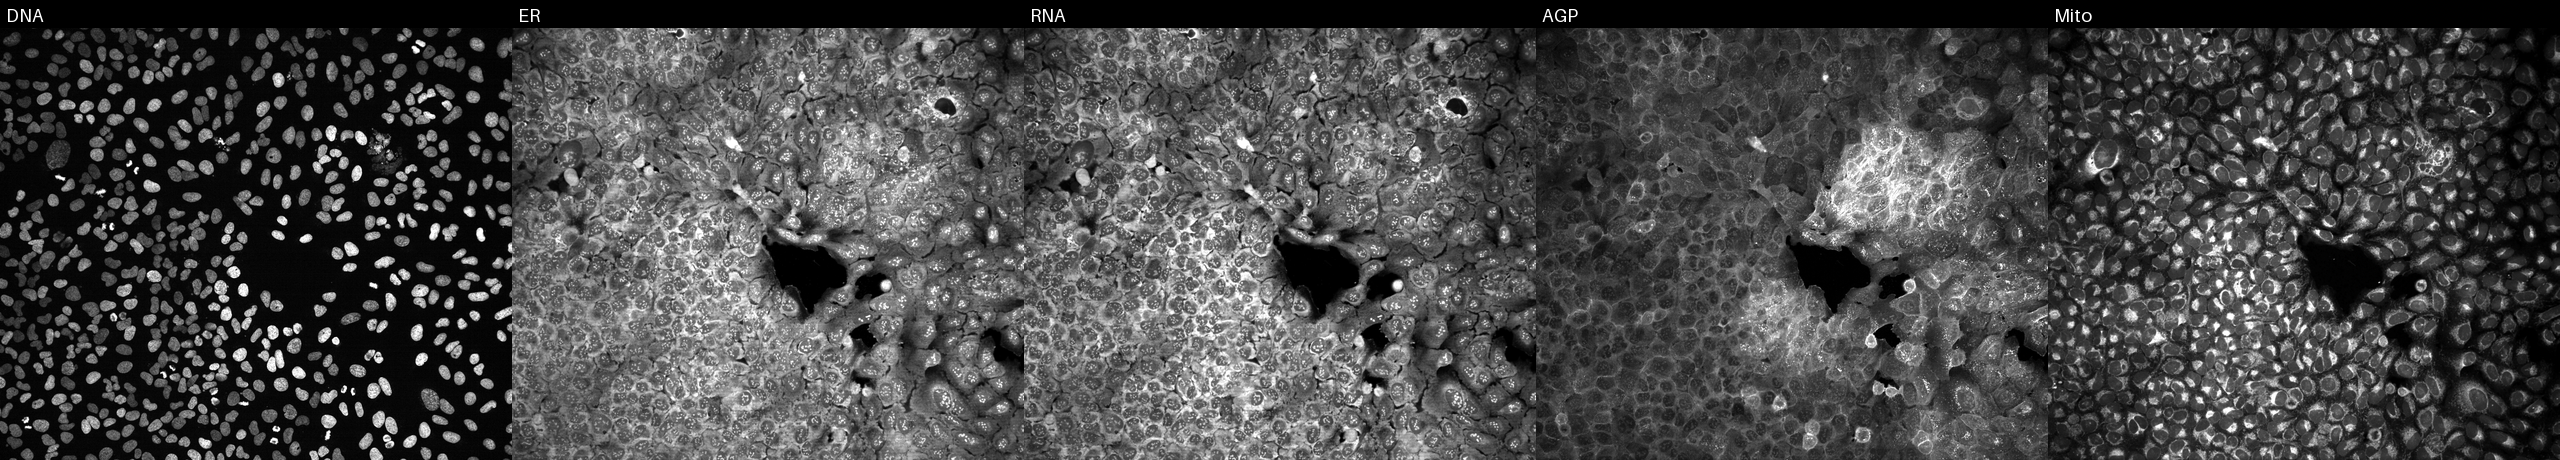
This image strip shows the five Cell Painting channels for a single field of U2OS cells CRISPR-edited to disrupt NCEH1. From left to right: Hoechst 33342, concanavalin A, SYTO 14, phalloidin and WGA, MitoTracker.